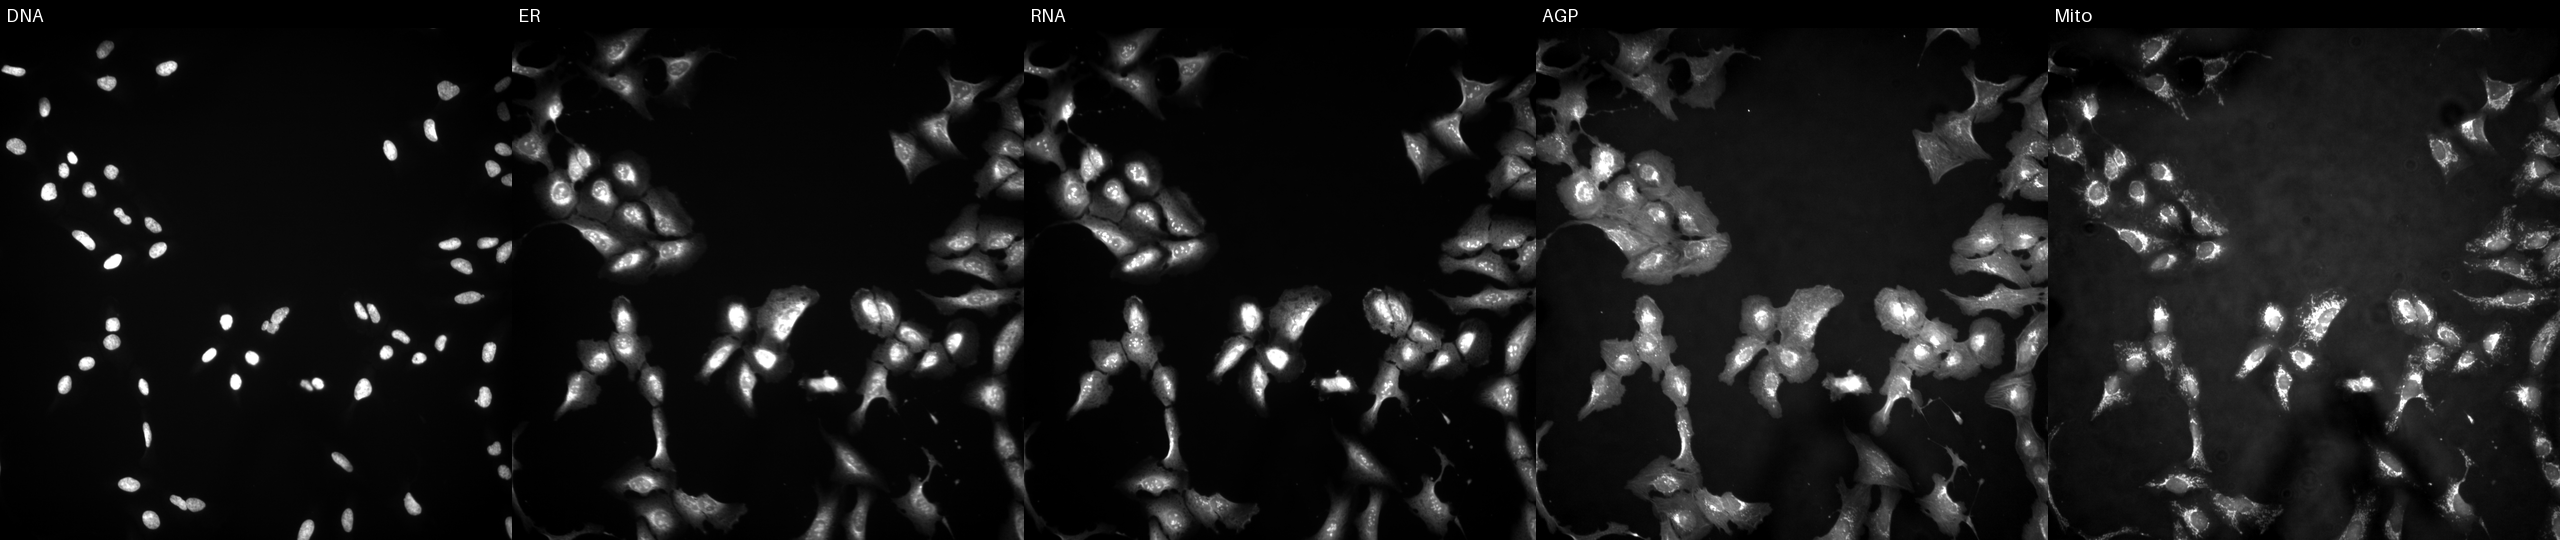
High-content fluorescence microscopy (Cell Painting). Cell line: U2OS. Perturbation: with LIMK2 overexpressed (ORF) (JUMP id JCP2022_900883). Channels (left→right): DNA, ER, RNA, AGP, and Mito.